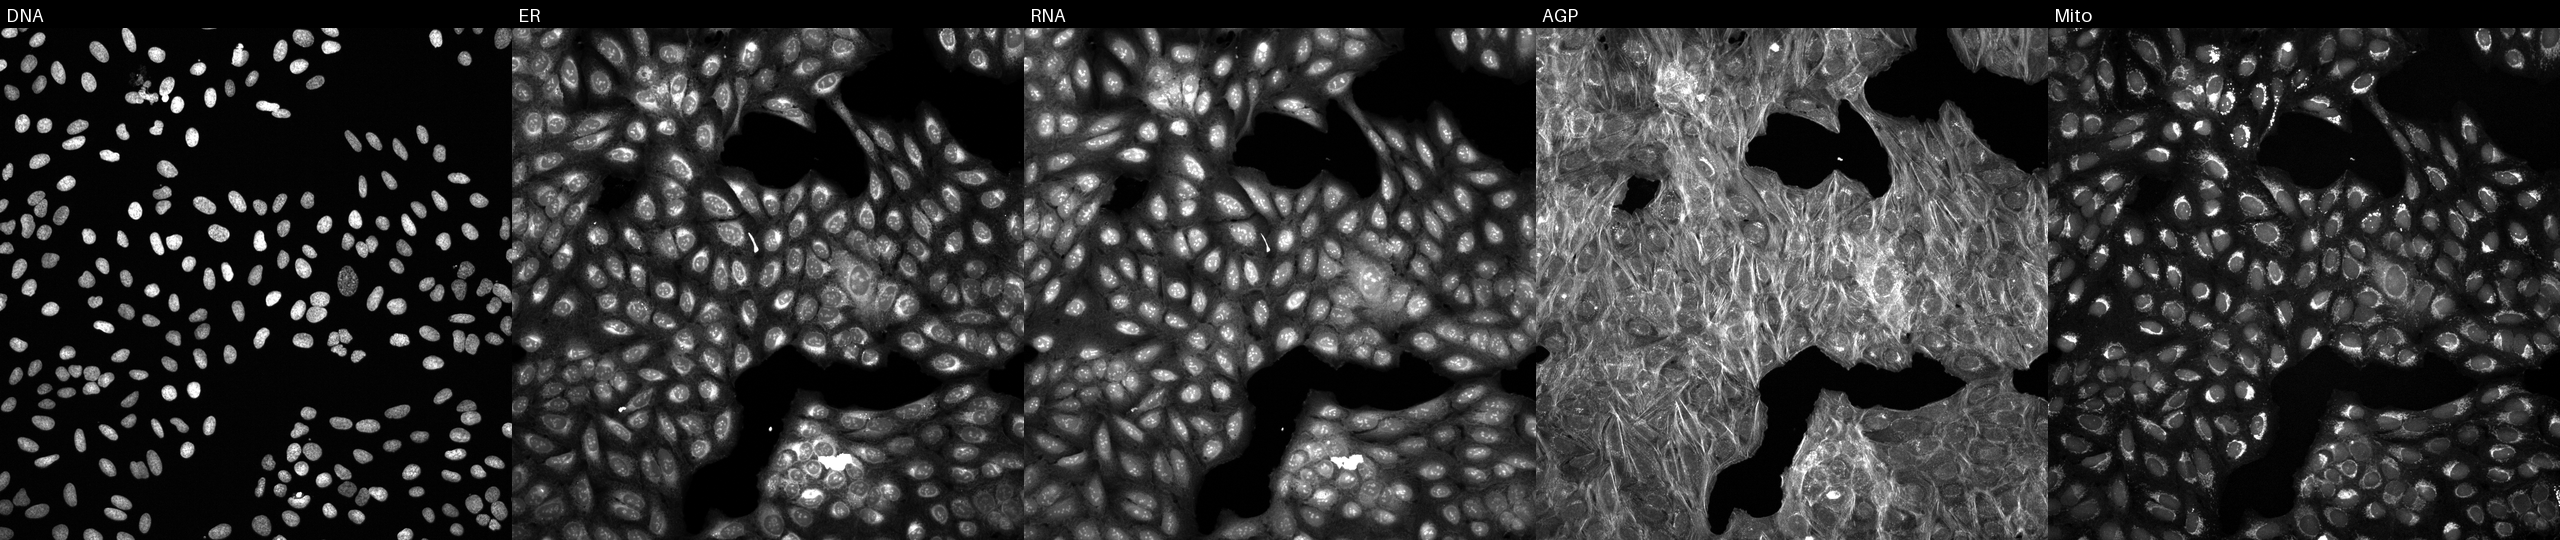
JUMP Cell Painting — COMPOUND plate. U2OS cells exposed to a small-molecule compound (JUMP id JCP2022_006081). Channels (left→right): DNA, ER, RNA, AGP, and Mito. Source 6, plate 110000293083, well N06.